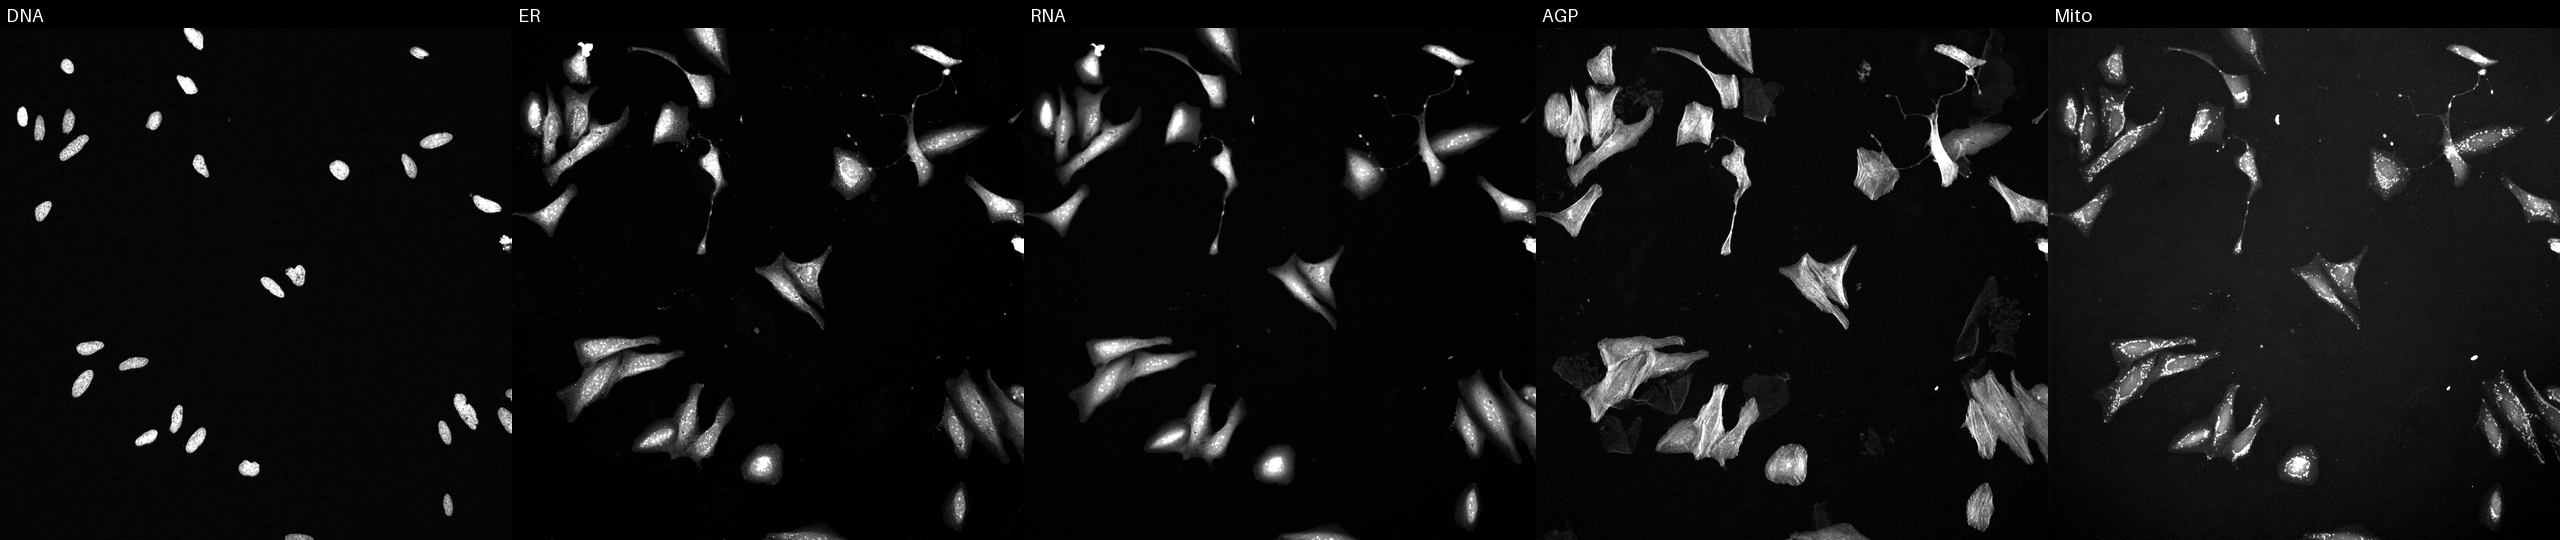
The five panels, left to right, show Hoechst 33342, concanavalin A, SYTO 14, phalloidin and WGA, MitoTracker. U2OS osteosarcoma cells treated with a small-molecule compound [SMILES: COc1ccc(CC2NCC(O)C2OC(C)=O)cc1]. Cell Painting assay, JUMP-CP dataset. Source 6, plate 110000293081, well L09.